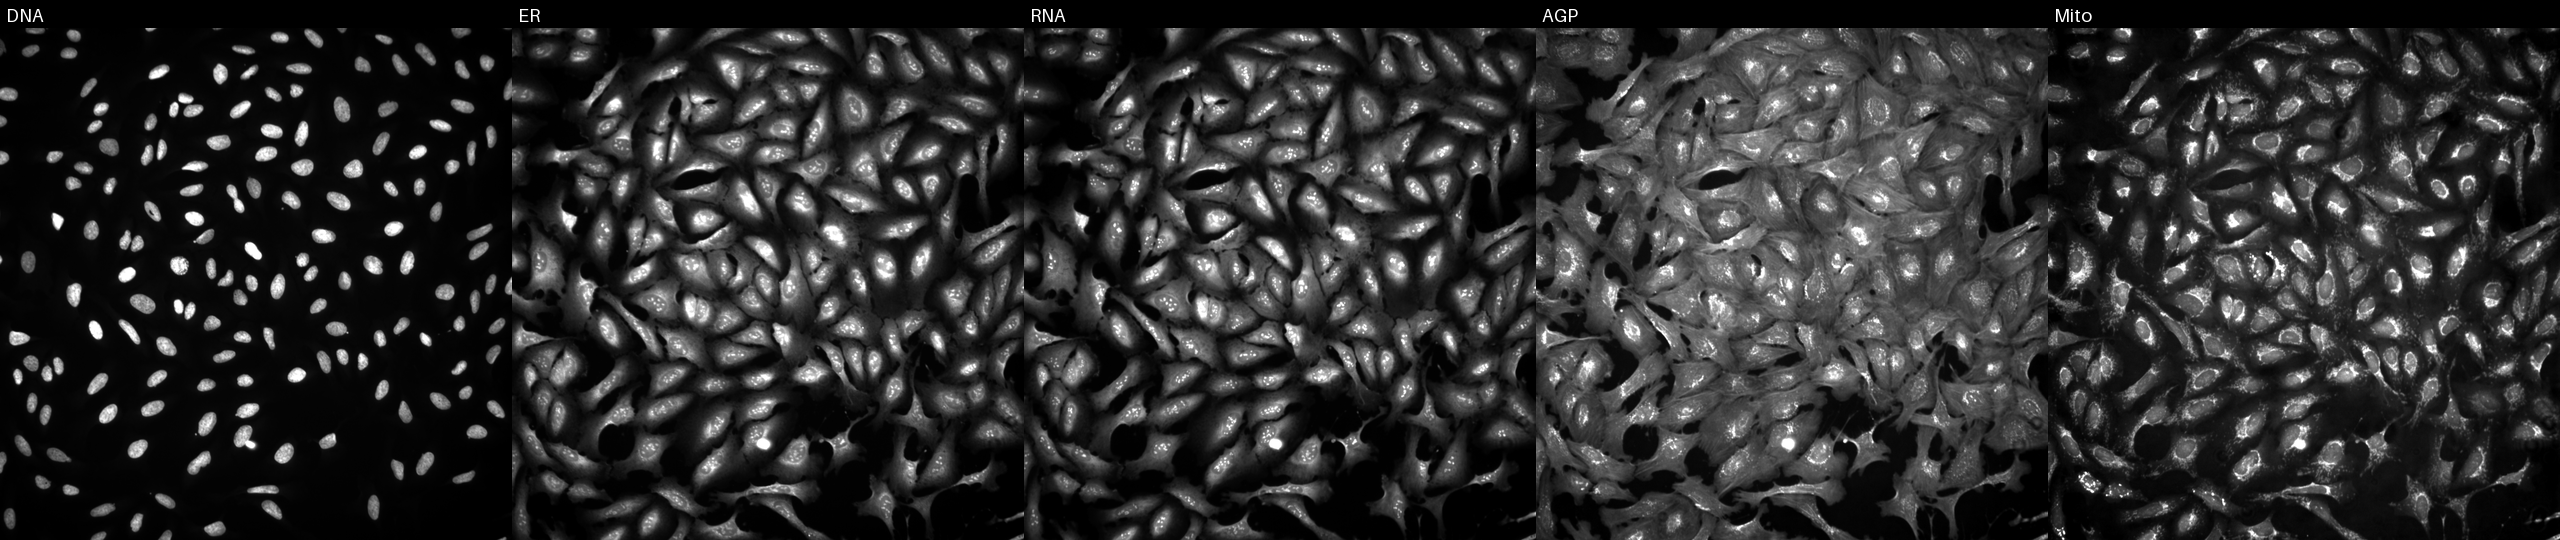
From left to right: DNA (nuclei); ER (endoplasmic reticulum); RNA (nucleoli and cytoplasmic RNA); AGP (actin cytoskeleton, Golgi, and plasma membrane); Mito (mitochondria). U2OS osteosarcoma cells with CSNK2A2 overexpressed (ORF). Cell Painting assay, JUMP-CP dataset.